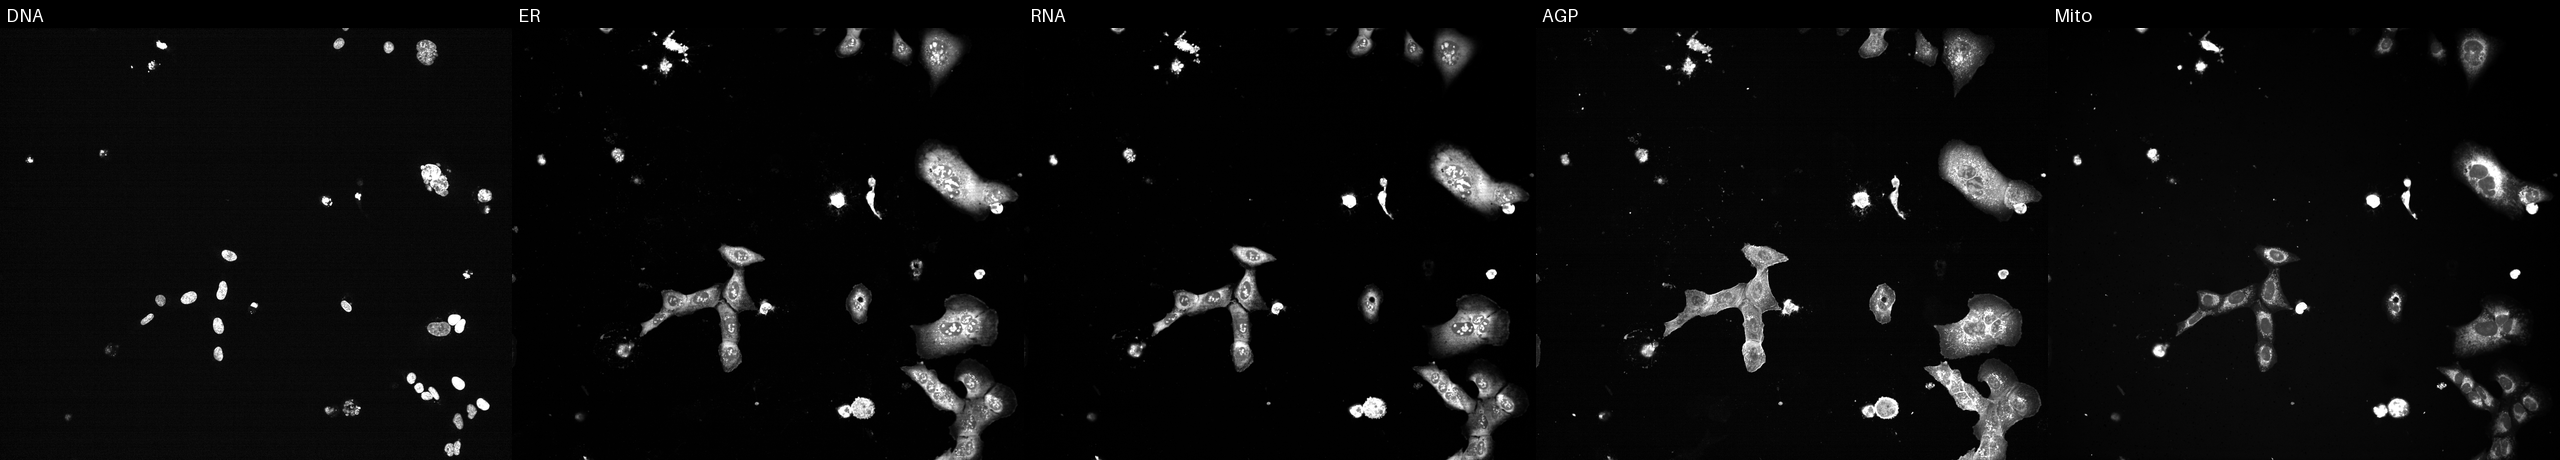
This image strip shows the five Cell Painting channels for a single field of U2OS cells with PLK1 knocked out by CRISPR (positive control). The five panels, left to right, show DNA, ER, RNA, AGP, and Mito.